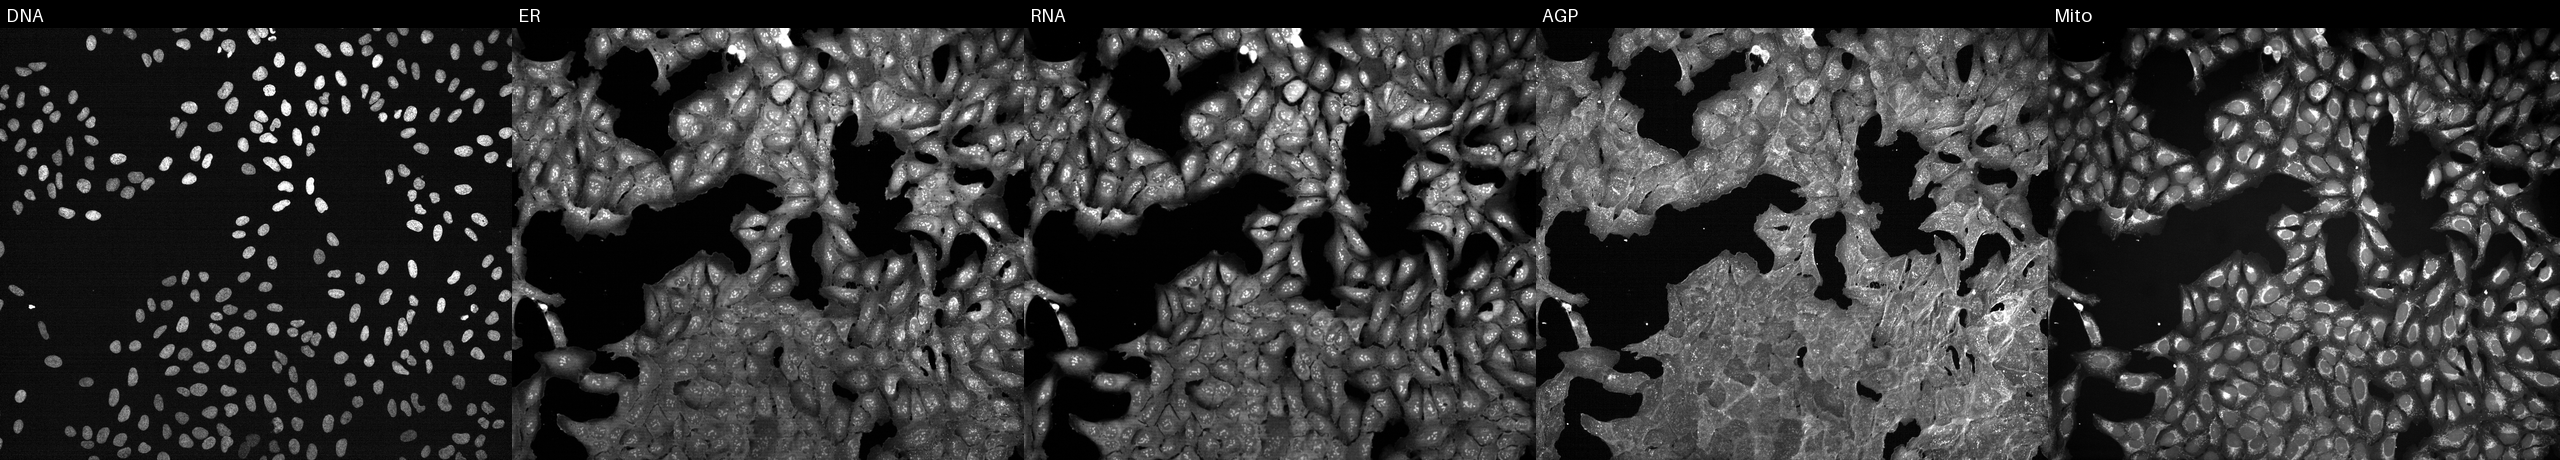
Panels show, left to right, Hoechst 33342, concanavalin A, SYTO 14, phalloidin and WGA, MitoTracker. U2OS osteosarcoma cells treated with DMSO vehicle only (negative control) (JUMP id JCP2022_033924). Cell Painting assay, JUMP-CP dataset. Source 7, plate CP3-SC1-25, well N06.